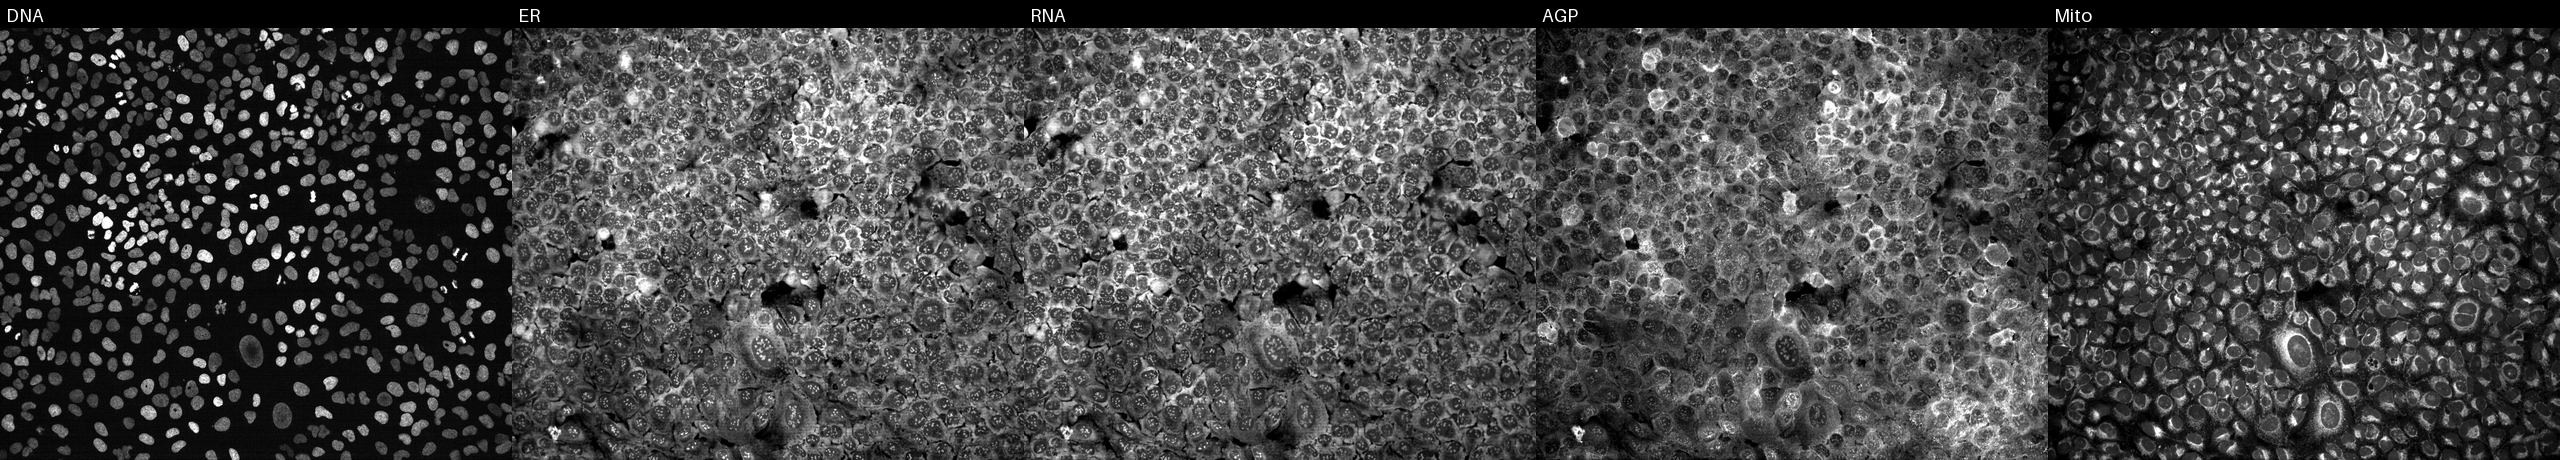
High-content fluorescence microscopy (Cell Painting). Cell line: U2OS. Perturbation: CRISPR-edited to disrupt EIF4B. The five panels, left to right, show DNA (nuclei); ER (endoplasmic reticulum); RNA (nucleoli and cytoplasmic RNA); AGP (actin cytoskeleton, Golgi, and plasma membrane); Mito (mitochondria).